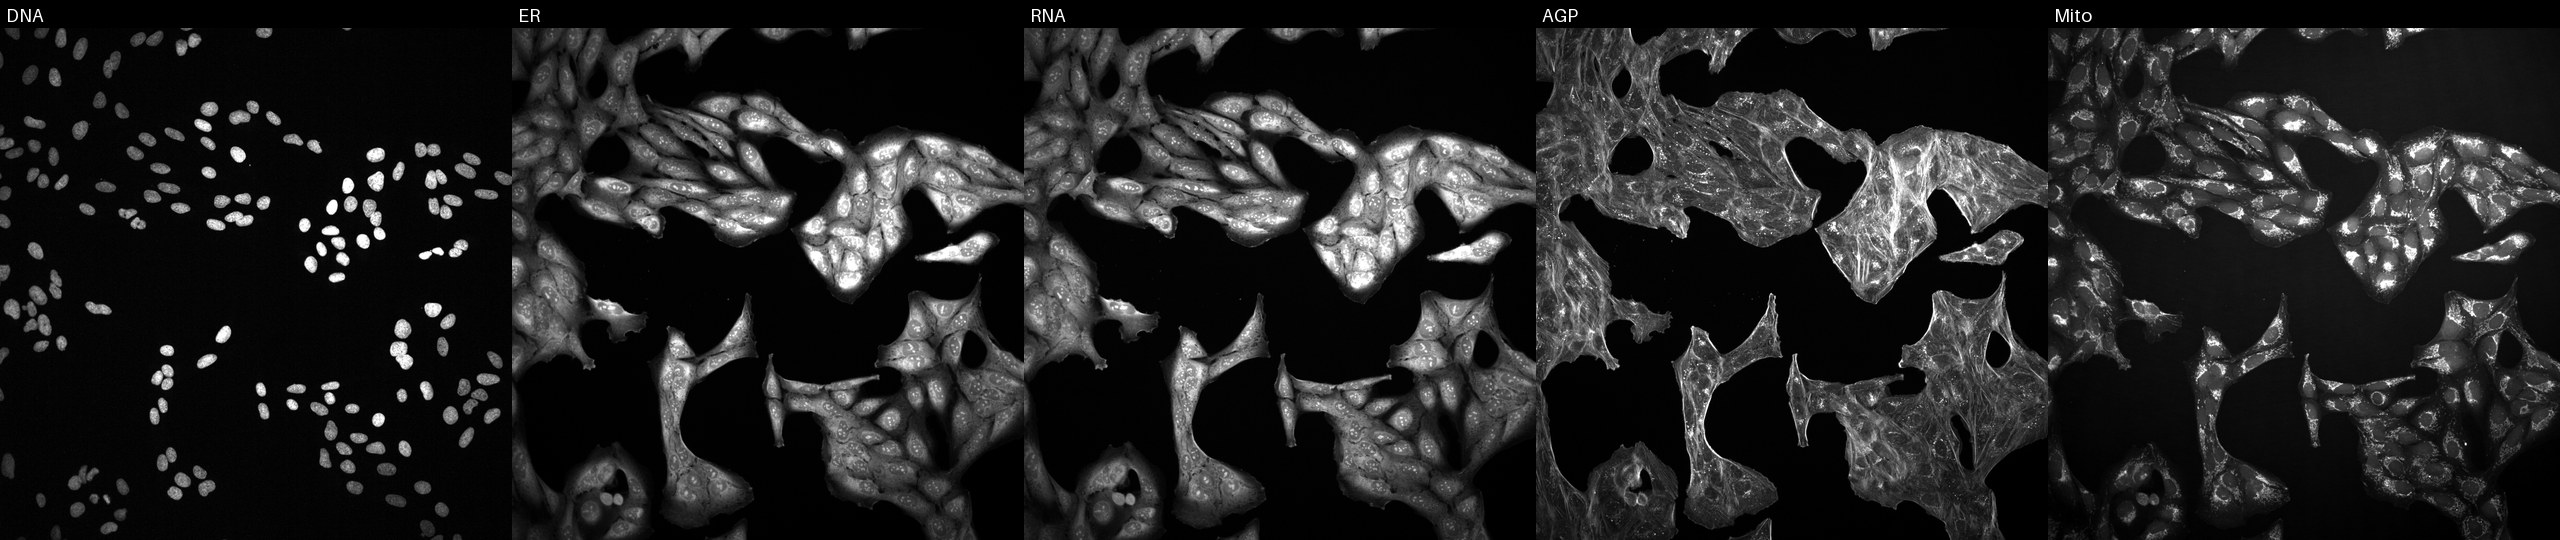
JUMP Cell Painting — TARGET2 plate. U2OS cells perturbed with a small-molecule compound (InChIKey XRVDGNKRPOAQTN-UHFFFAOYSA-N) (JUMP id JCP2022_105621). The five panels, left to right, show Hoechst 33342, concanavalin A, SYTO 14, phalloidin and WGA, MitoTracker.